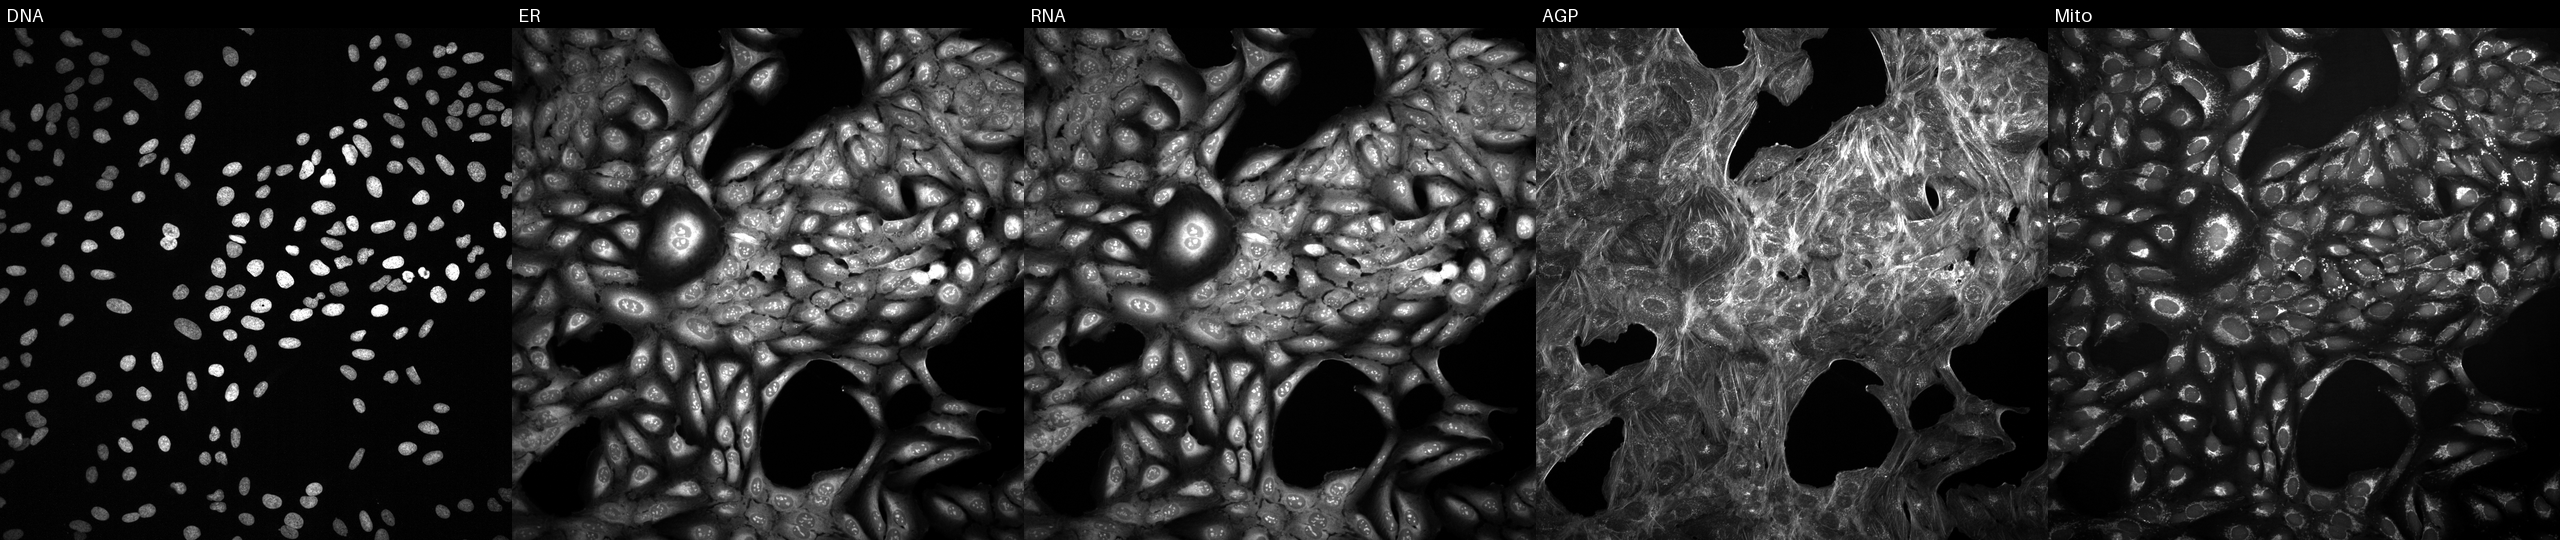
This image strip shows the five Cell Painting channels for a single field of U2OS cells treated with DMSO vehicle only (negative control) (JUMP id JCP2022_033924). From left to right: Hoechst 33342, concanavalin A, SYTO 14, phalloidin and WGA, MitoTracker.